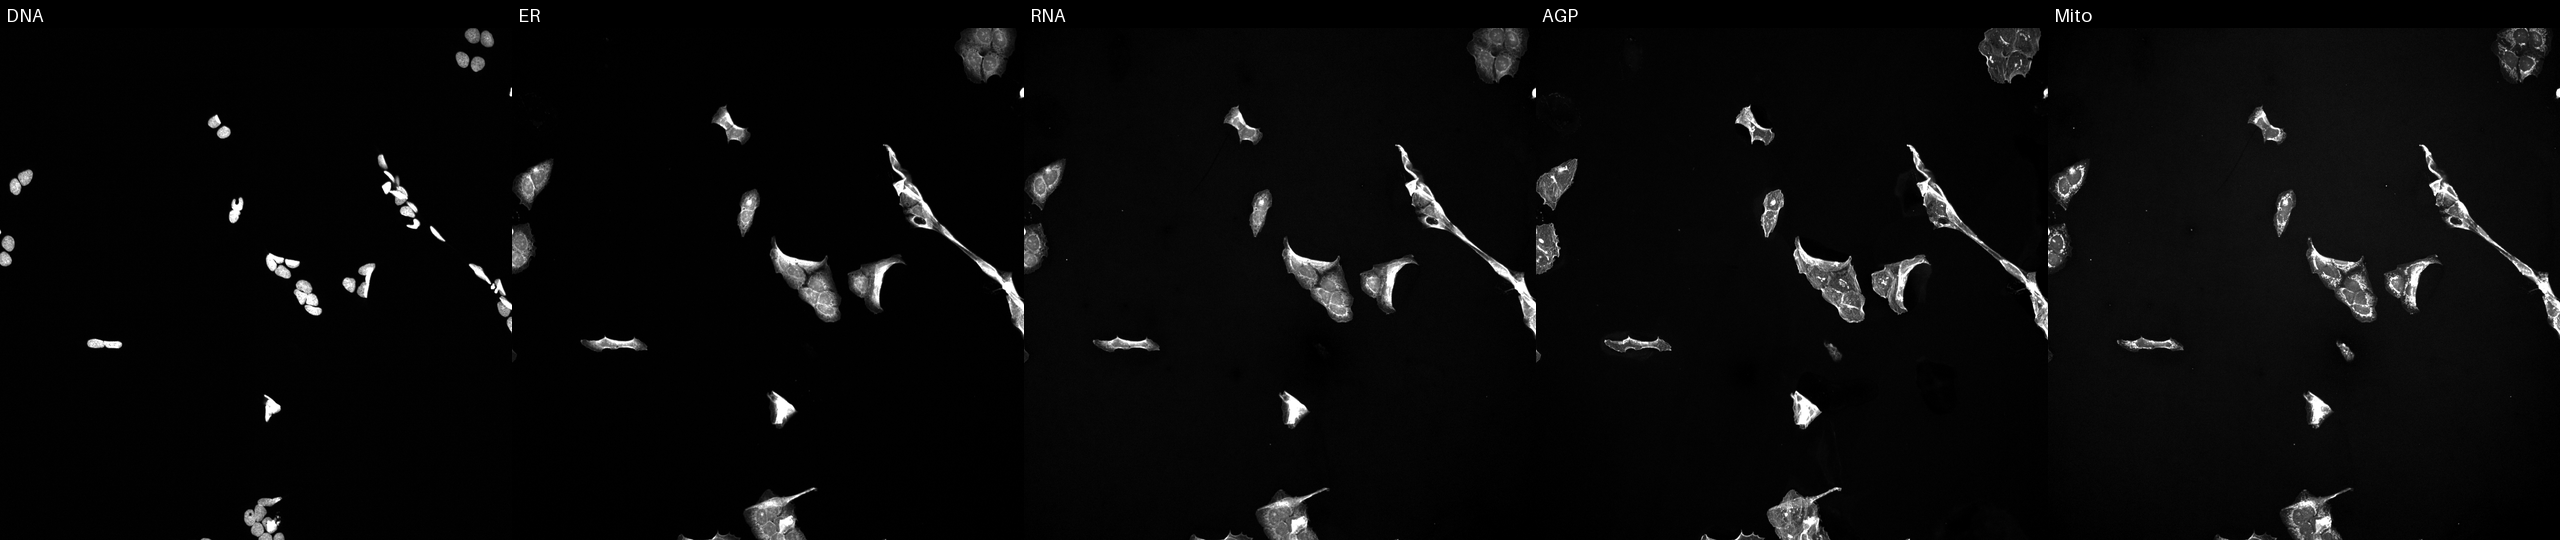
The five panels, left to right, show DNA, ER, RNA, AGP, and Mito. U2OS osteosarcoma cells perturbed with a small-molecule compound (JUMP id JCP2022_061654). Cell Painting assay, JUMP-CP dataset.